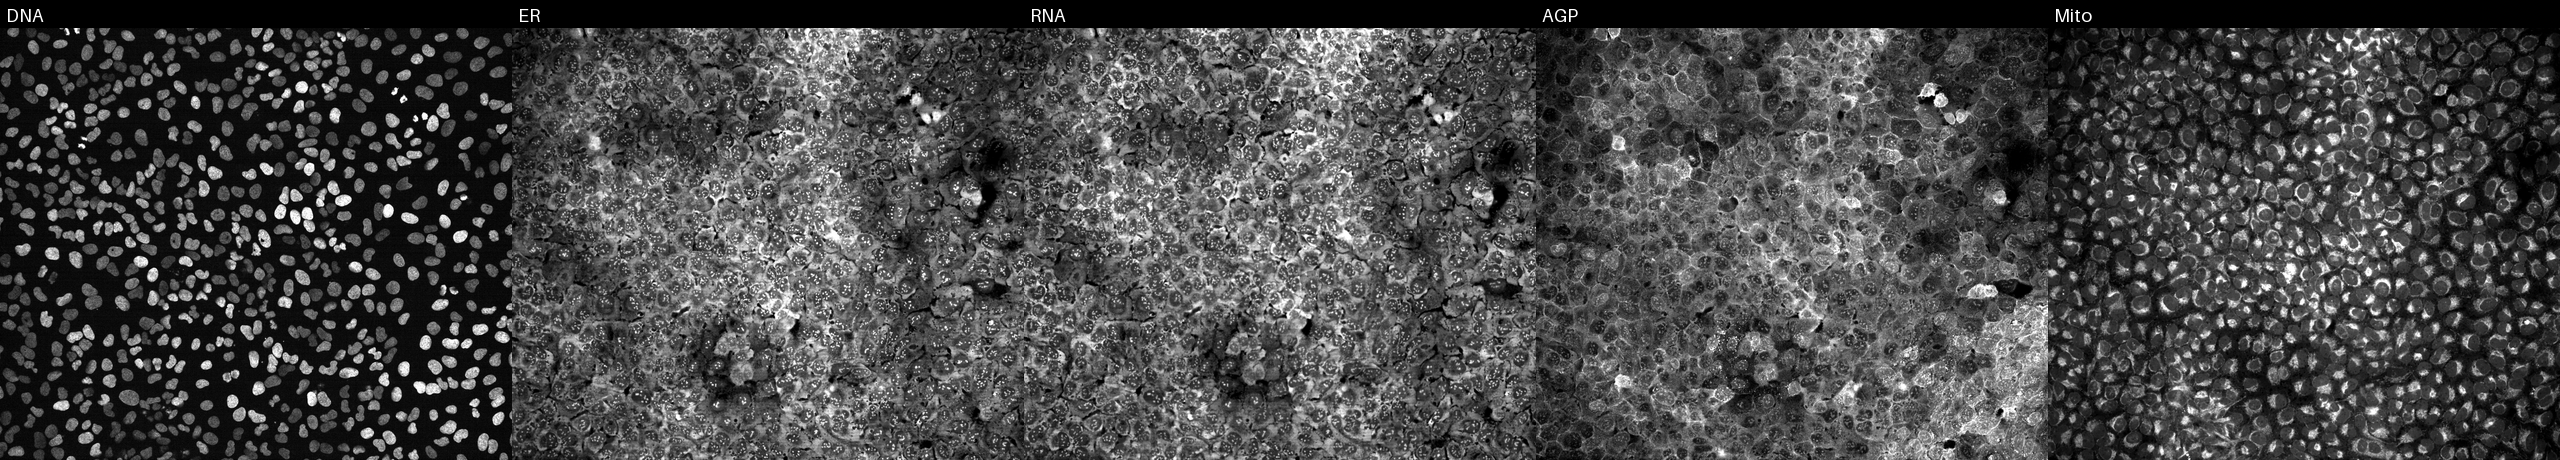
High-content fluorescence microscopy (Cell Painting). Cell line: U2OS. Perturbation: treated with quinidine (positive-control compound) (JUMP id JCP2022_050797). Channels (left→right): Hoechst 33342, concanavalin A, SYTO 14, phalloidin and WGA, MitoTracker. Source 13, plate CP-CC9-R4-04, well C24.